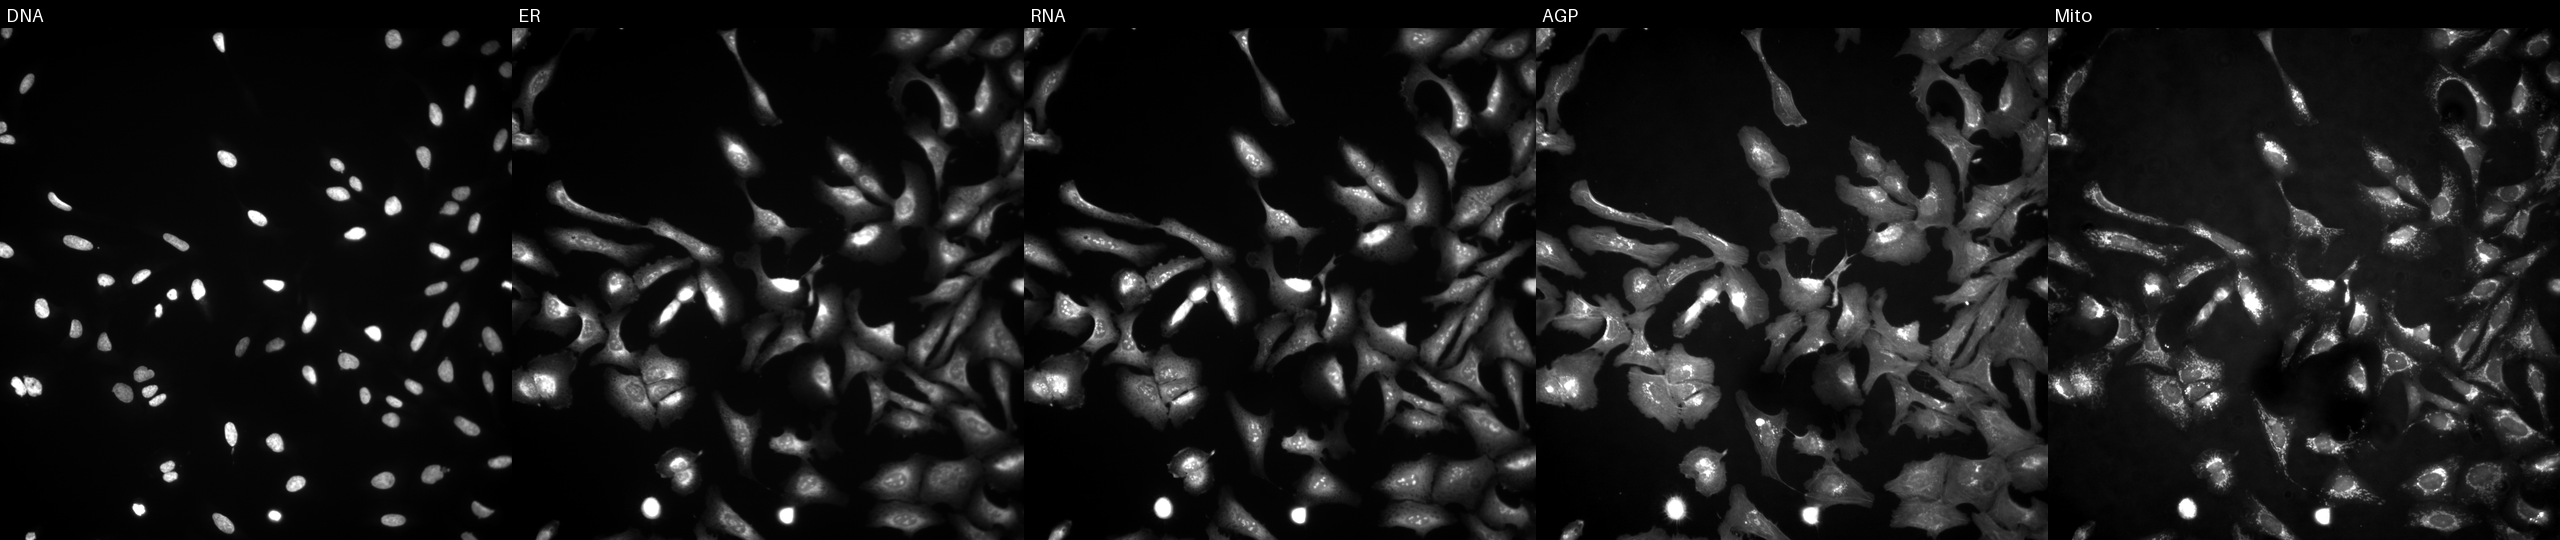
High-content fluorescence microscopy (Cell Painting). Cell line: U2OS. Perturbation: transduced with an ORF construct for PAGE3 (JUMP id JCP2022_909587). From left to right: DNA, ER, RNA, AGP, and Mito. Source 4, plate BR00124790, well M23.